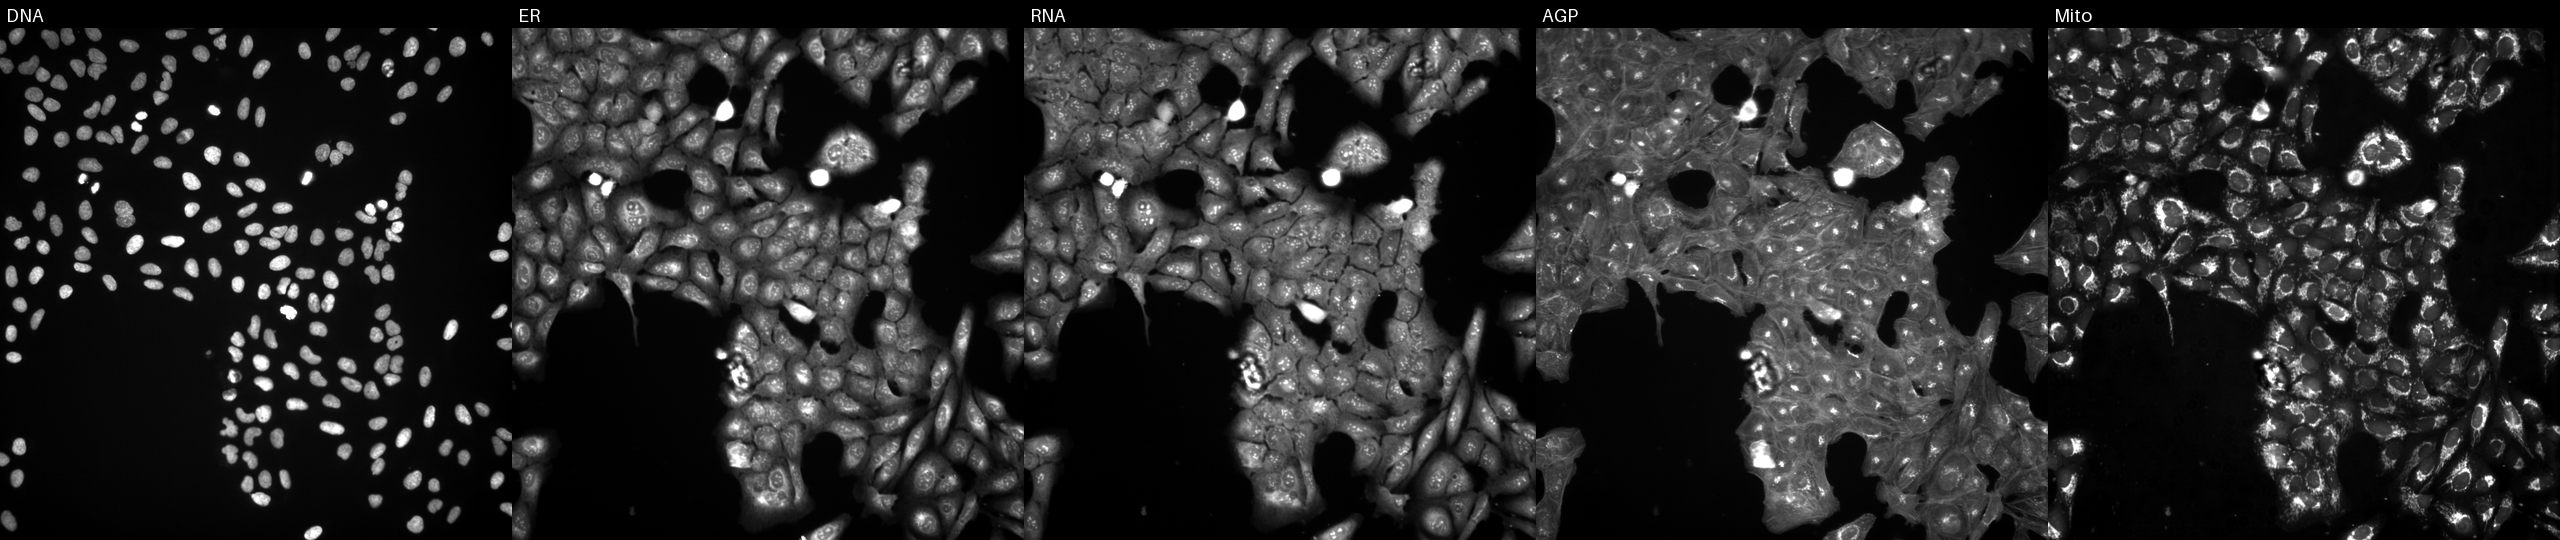
Five-channel Cell Painting image of U2OS cells perturbed with a small-molecule compound (InChIKey SJVYJAHOZOGQNN-UHFFFAOYSA-N). From left to right: DNA, ER, RNA, AGP, and Mito.